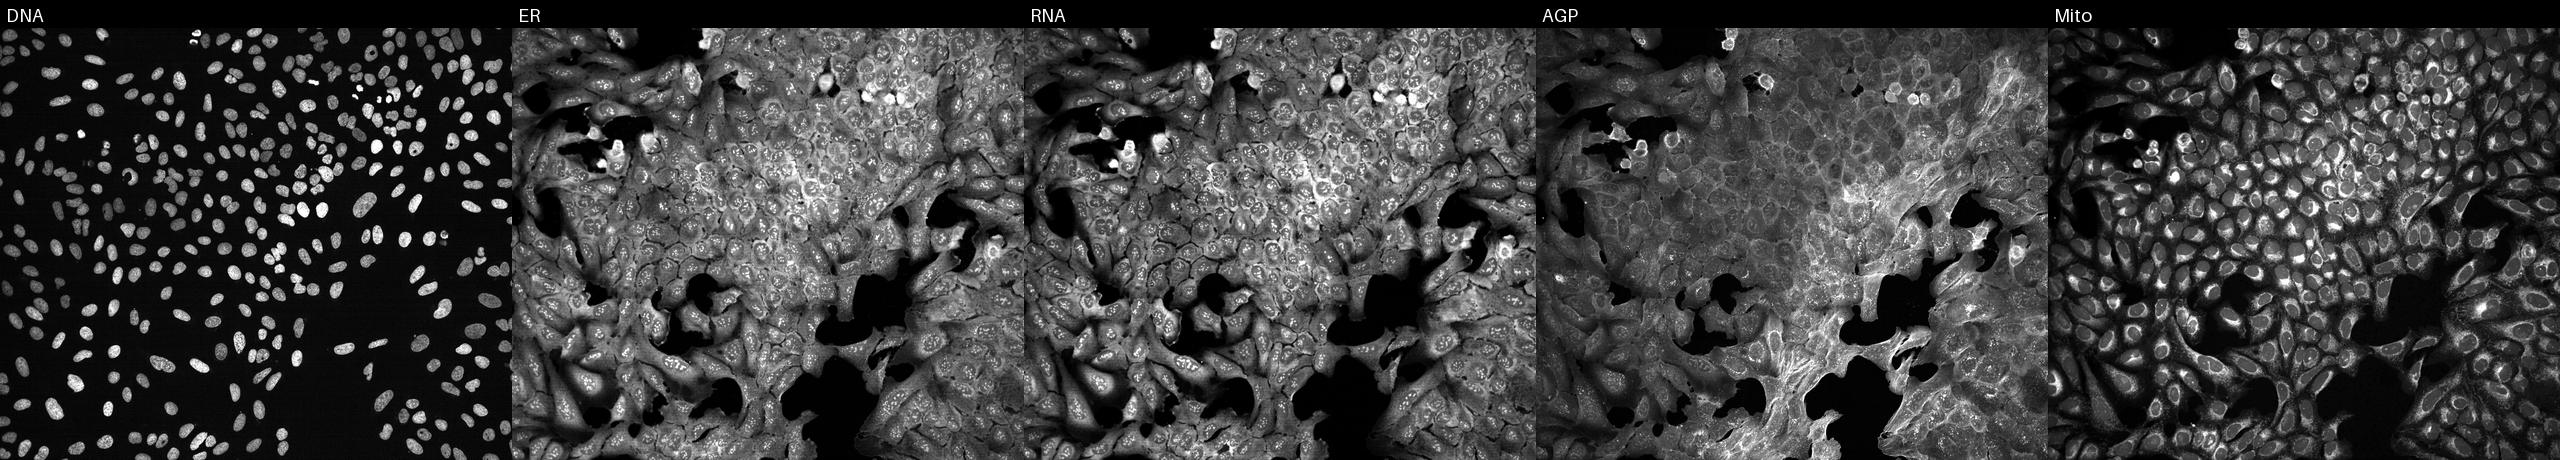
The five panels, left to right, show DNA, ER, RNA, AGP, and Mito. U2OS osteosarcoma cells following CRISPR knockout of NKX2-6. Cell Painting assay, JUMP-CP dataset. Source 13, plate CP-CC9-R6-19, well J18.